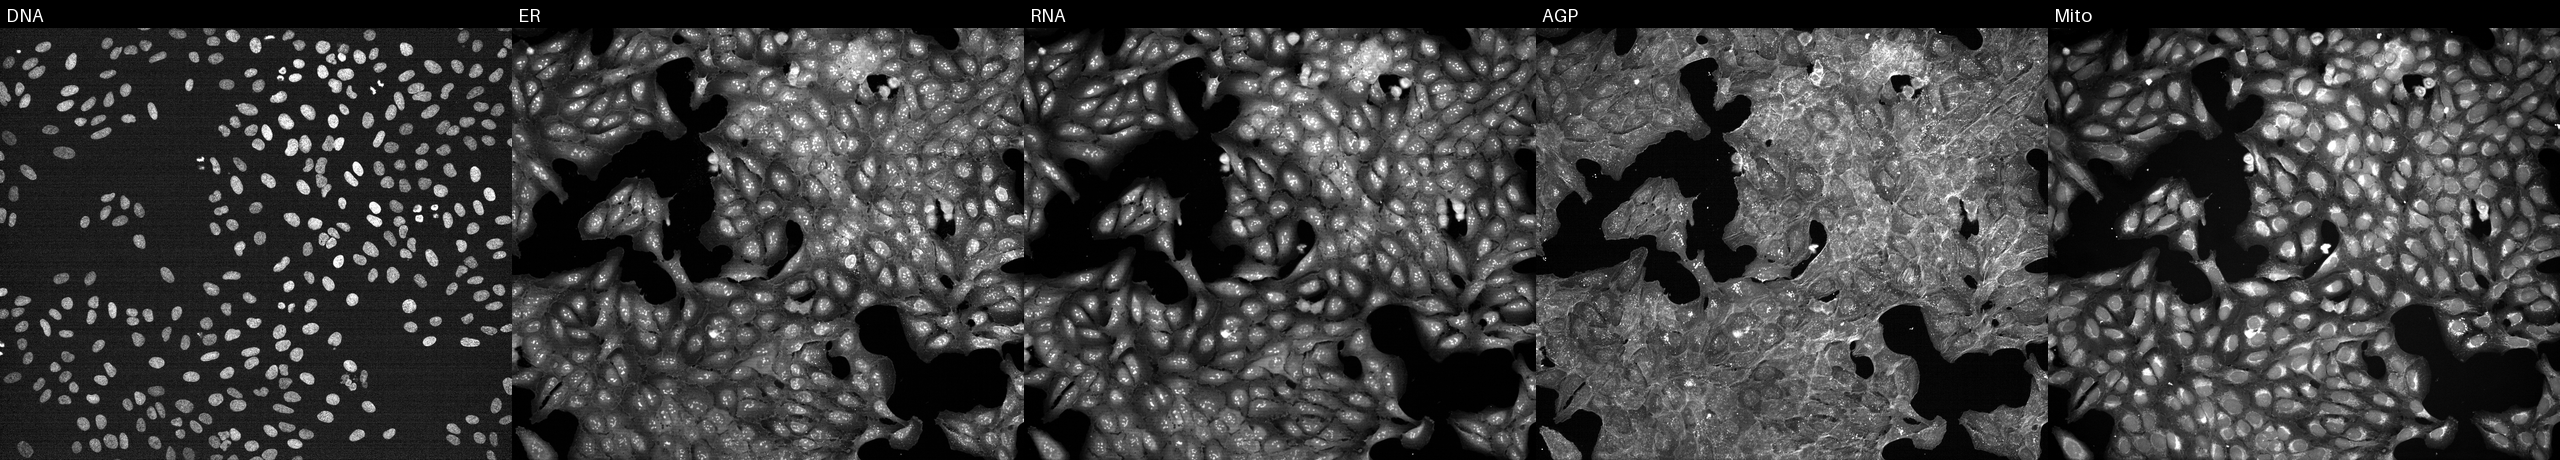
This image strip shows the five Cell Painting channels for a single field of U2OS cells treated with a small-molecule compound [SMILES: COCCOC(=O)C1=C(C)N=C(C)C(C(=O)OC(C)C)C1c1cccc([N+](=O)[O-])c1]. Channels (left→right): DNA (nuclei); ER (endoplasmic reticulum); RNA (nucleoli and cytoplasmic RNA); AGP (actin cytoskeleton, Golgi, and plasma membrane); Mito (mitochondria). Source 7, plate CP1-SC1-25, well P12.